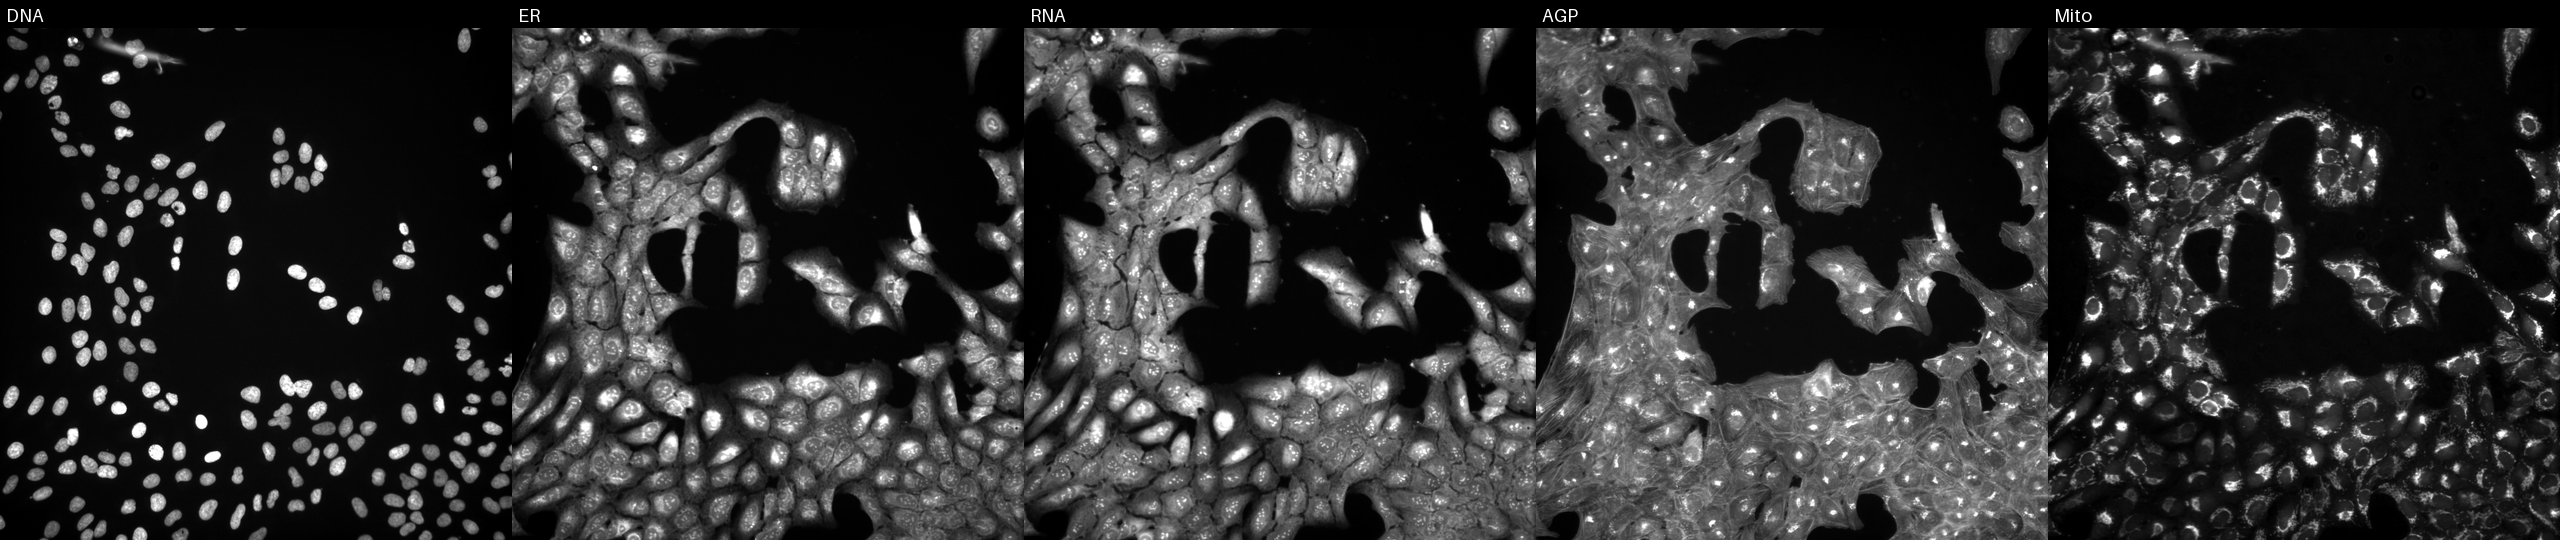
From left to right: Hoechst 33342, concanavalin A, SYTO 14, phalloidin and WGA, MitoTracker. U2OS osteosarcoma cells treated with a small-molecule compound (InChIKey LWWDIFFPFOZSSB-UHFFFAOYSA-N) (JUMP id JCP2022_052227). Cell Painting assay, JUMP-CP dataset. Source 3, plate BR5867a3, well J08.